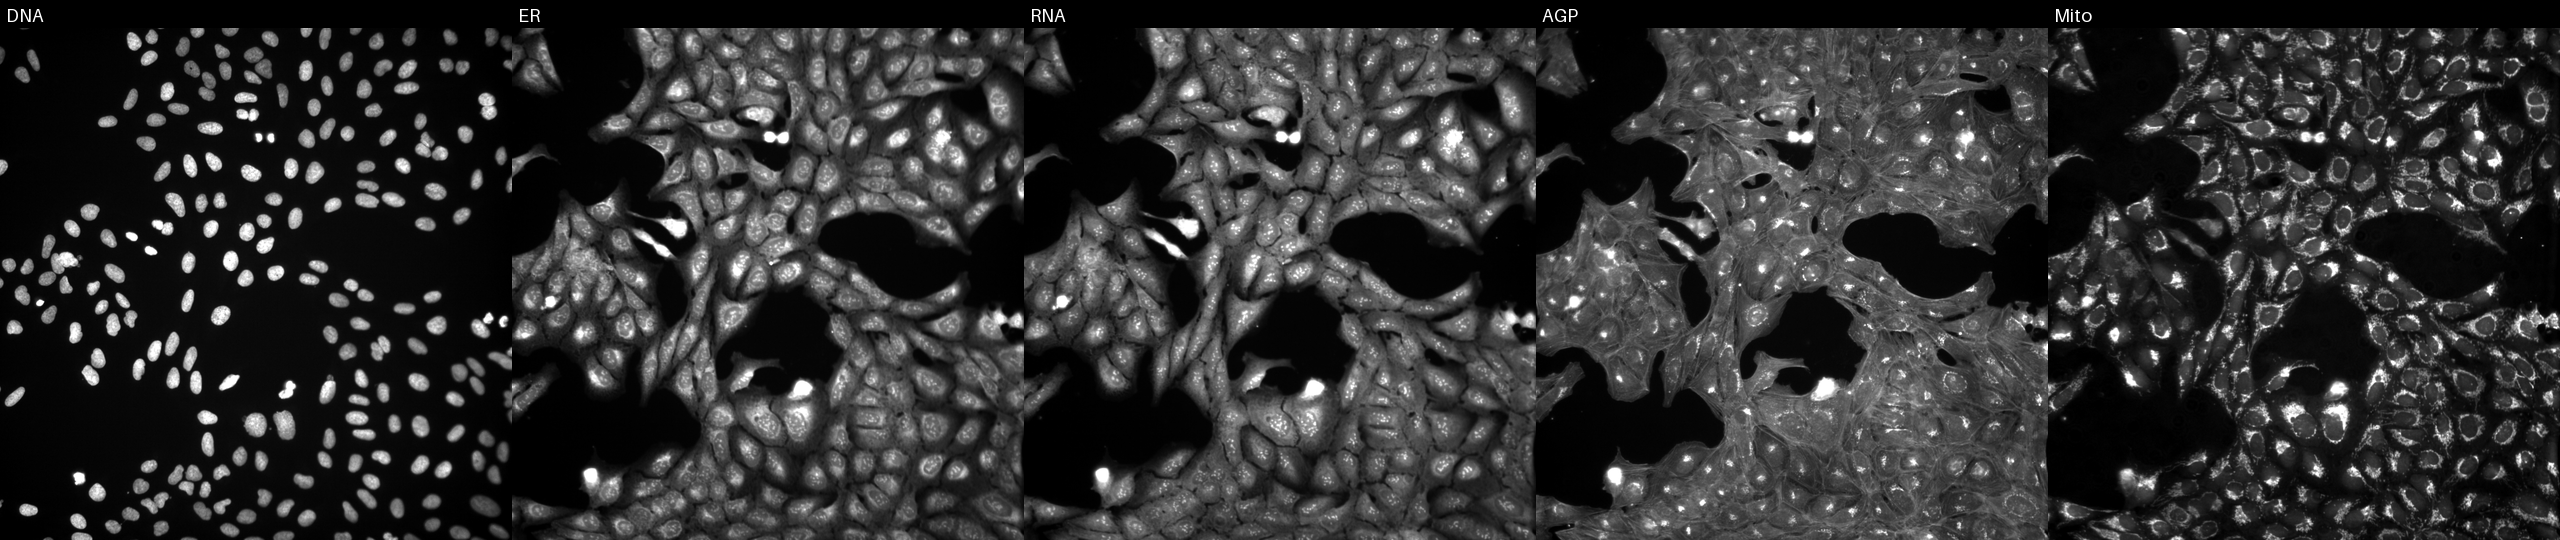
U2OS cells, Cell Painting assay, exposed to the positive-control compound dexamethasone. Panels show, left to right, DNA, ER, RNA, AGP, and Mito. Each panel is percentile-stretched 16-bit fluorescence. Source 3, plate BR5867a3, well O24.